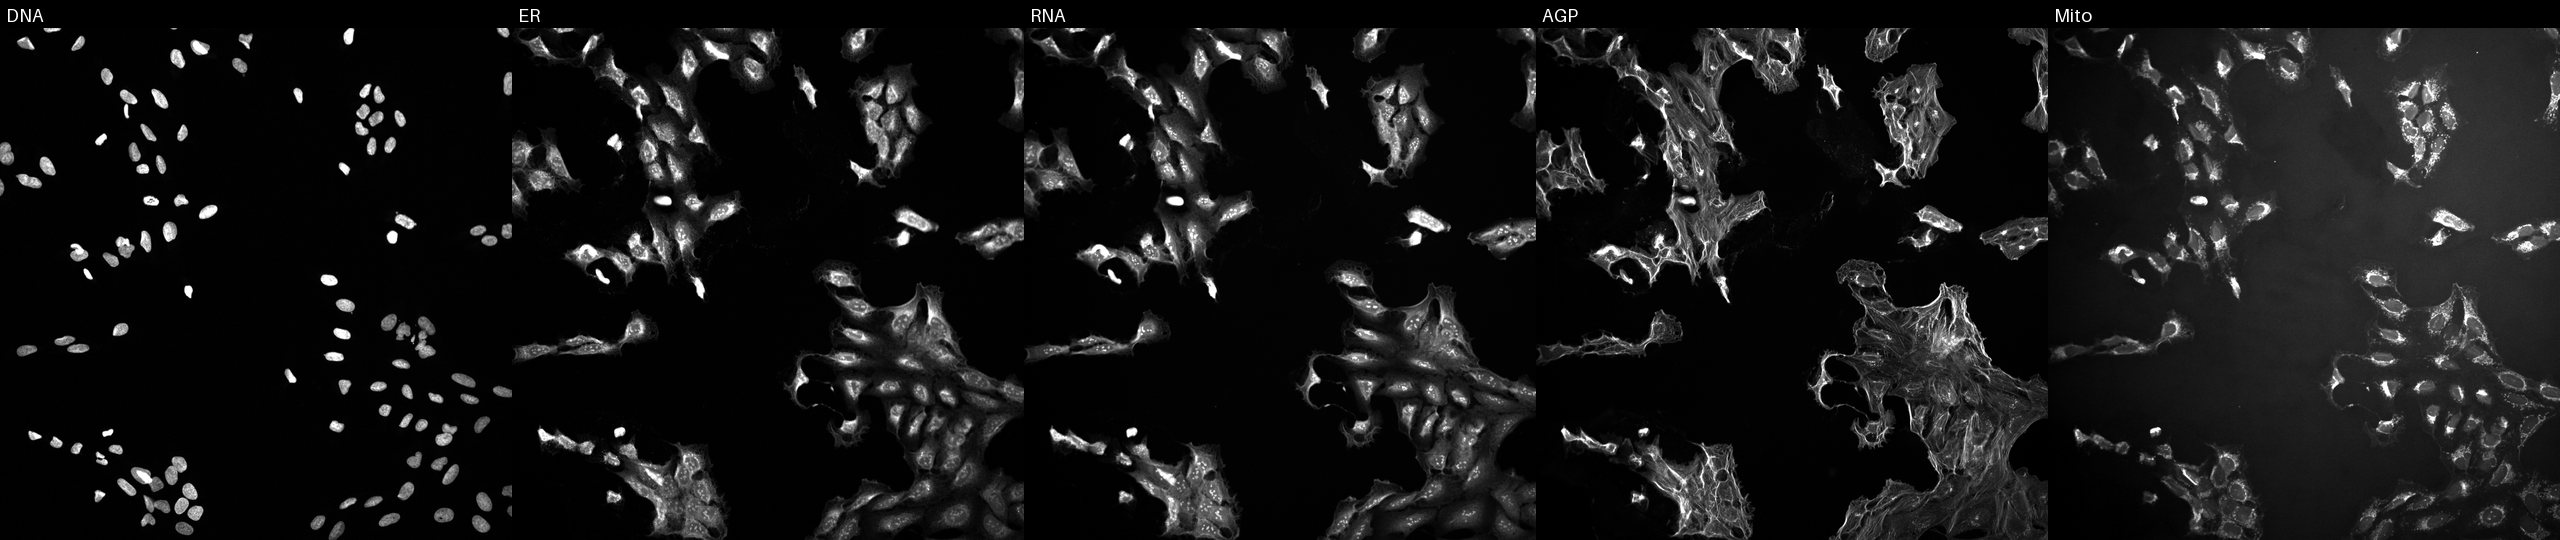
Five-channel Cell Painting image of U2OS cells exposed to the positive-control compound quinidine (JUMP id JCP2022_050797). Panels show, left to right, DNA, ER, RNA, AGP, and Mito.